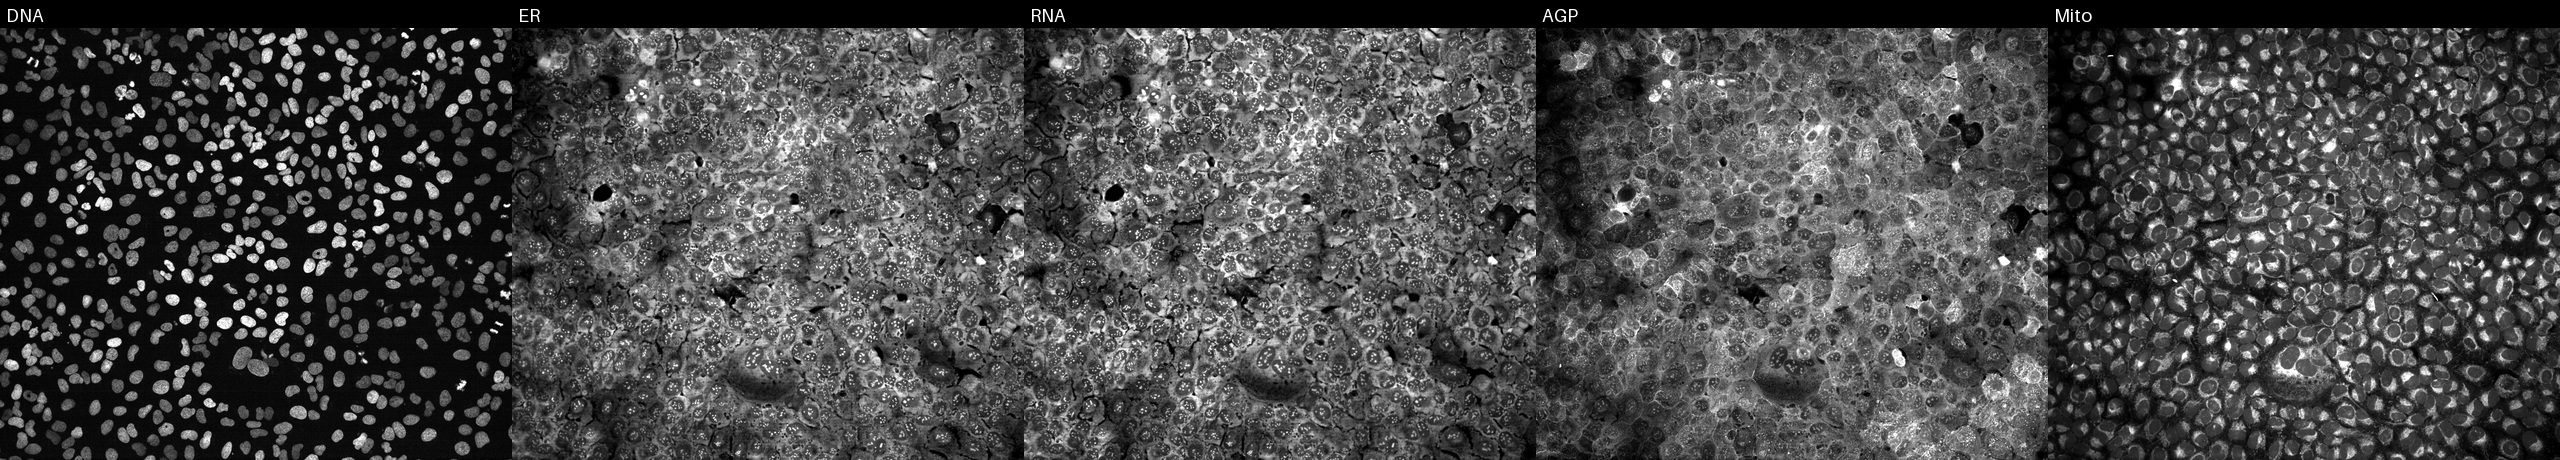
JUMP Cell Painting — CRISPR plate. U2OS cells following CRISPR knockout of RSAD2. From left to right: DNA (nuclei); ER (endoplasmic reticulum); RNA (nucleoli and cytoplasmic RNA); AGP (actin cytoskeleton, Golgi, and plasma membrane); Mito (mitochondria).